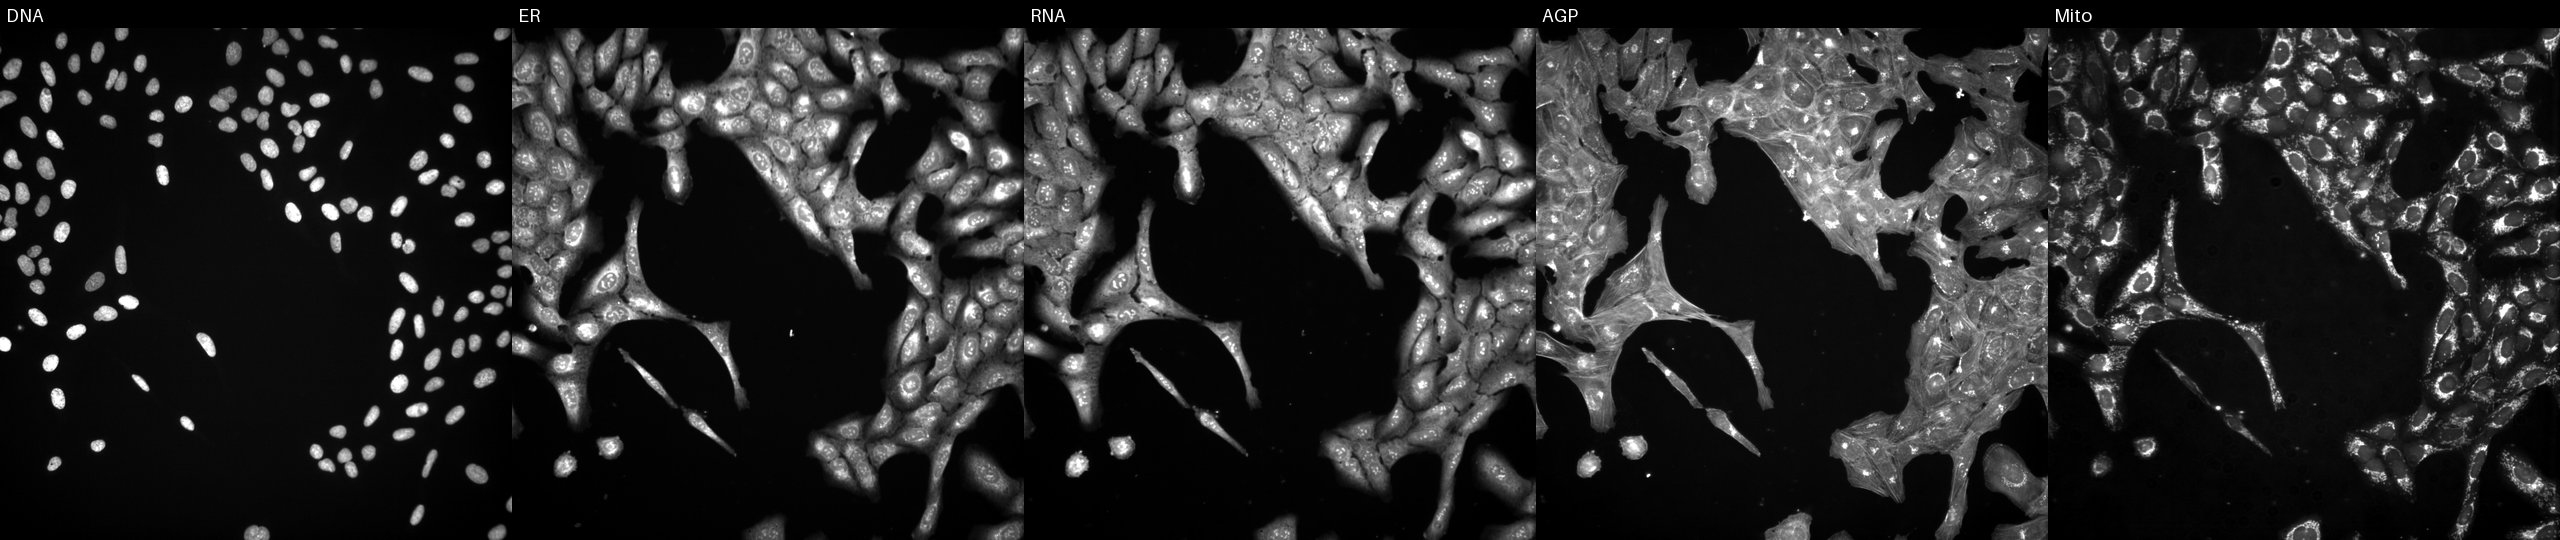
Panels show, left to right, Hoechst 33342, concanavalin A, SYTO 14, phalloidin and WGA, MitoTracker. U2OS osteosarcoma cells exposed to a small-molecule compound (InChIKey YRBIIAPXARQSTE-UHFFFAOYSA-N) (JUMP id JCP2022_110264). Cell Painting assay, JUMP-CP dataset.